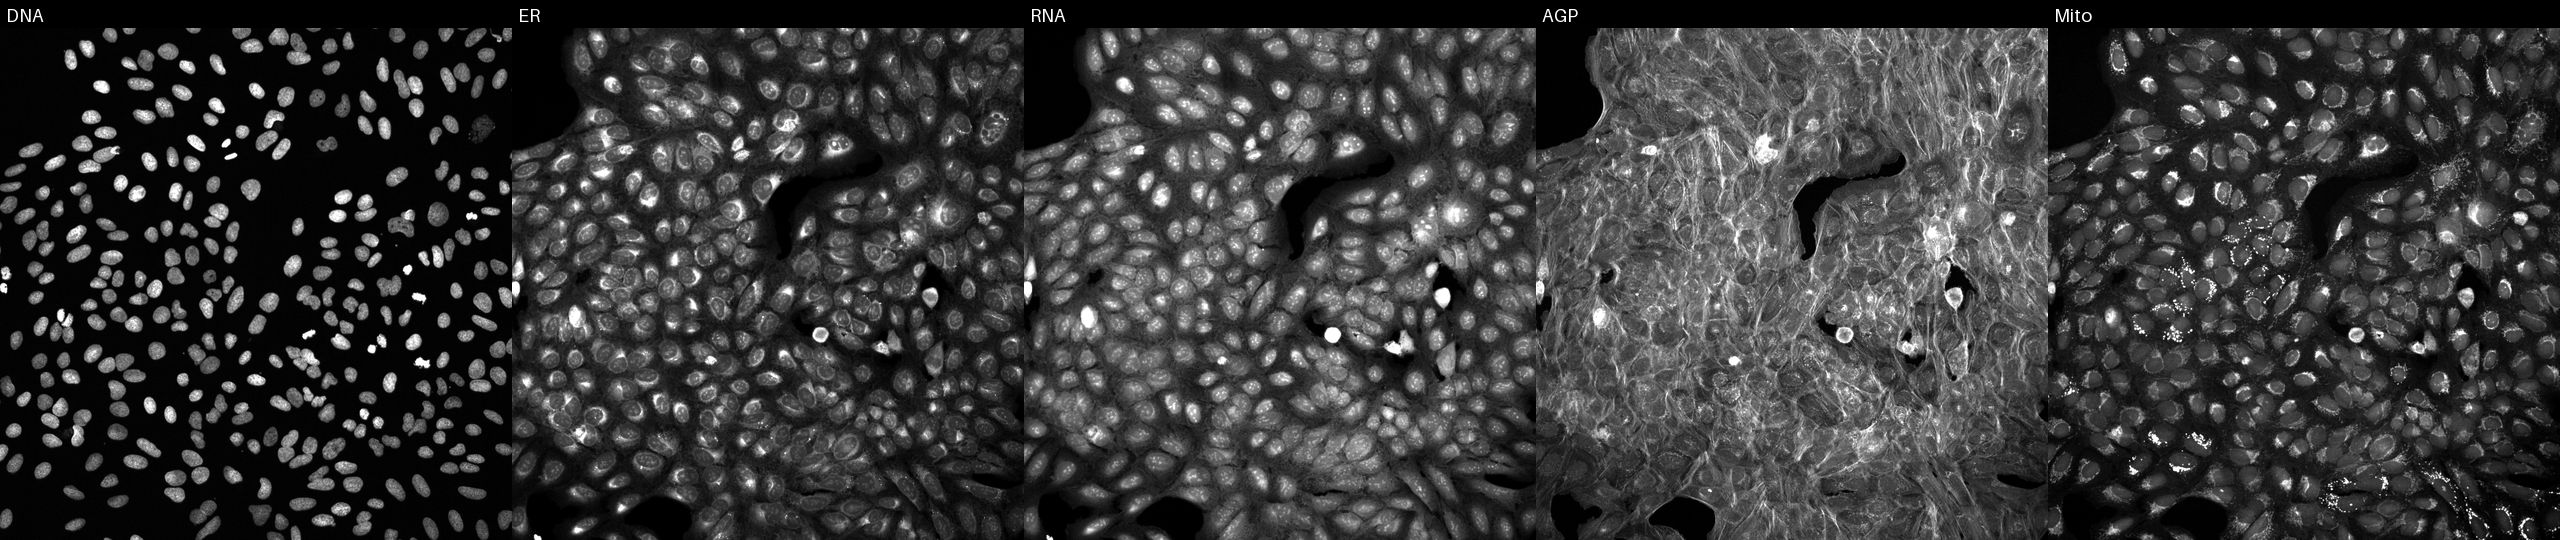
High-content fluorescence microscopy (Cell Painting). Cell line: U2OS. Perturbation: treated with a small-molecule compound (InChIKey WDENQIQQYWYTPO-UHFFFAOYSA-N) [SMILES: CC#CC(=O)N1CCCC1c1nc(-c2ccc(C(=O)N=c3cccc[nH]3)cc2)c2c(=N)[nH]ccn12]. From left to right: DNA (nuclei); ER (endoplasmic reticulum); RNA (nucleoli and cytoplasmic RNA); AGP (actin cytoskeleton, Golgi, and plasma membrane); Mito (mitochondria).